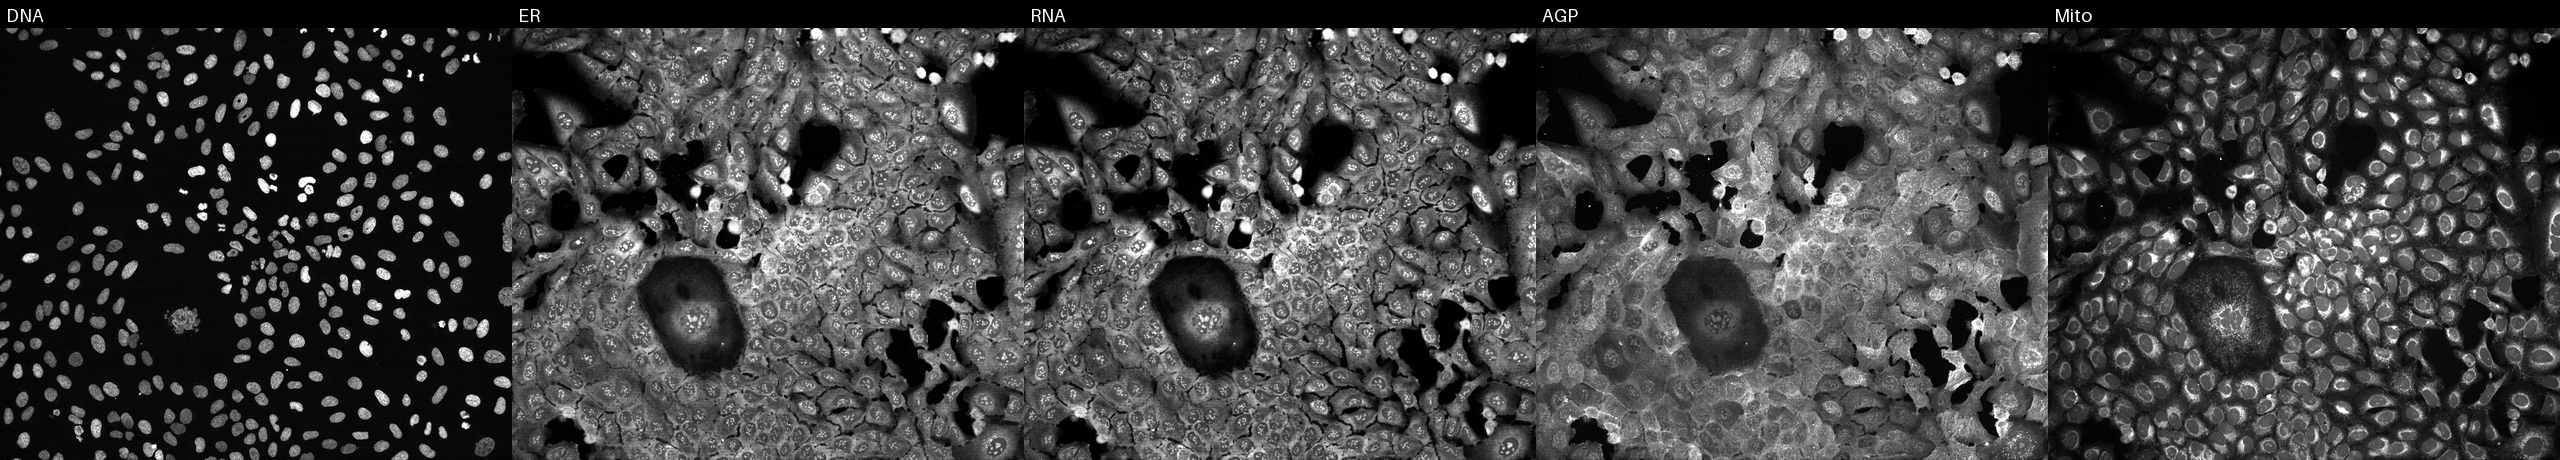
JUMP Cell Painting — CRISPR plate. U2OS cells with MARS knocked out by CRISPR. From left to right: DNA (nuclei); ER (endoplasmic reticulum); RNA (nucleoli and cytoplasmic RNA); AGP (actin cytoskeleton, Golgi, and plasma membrane); Mito (mitochondria). Source 13, plate CP-CC9-R2-02, well L06.